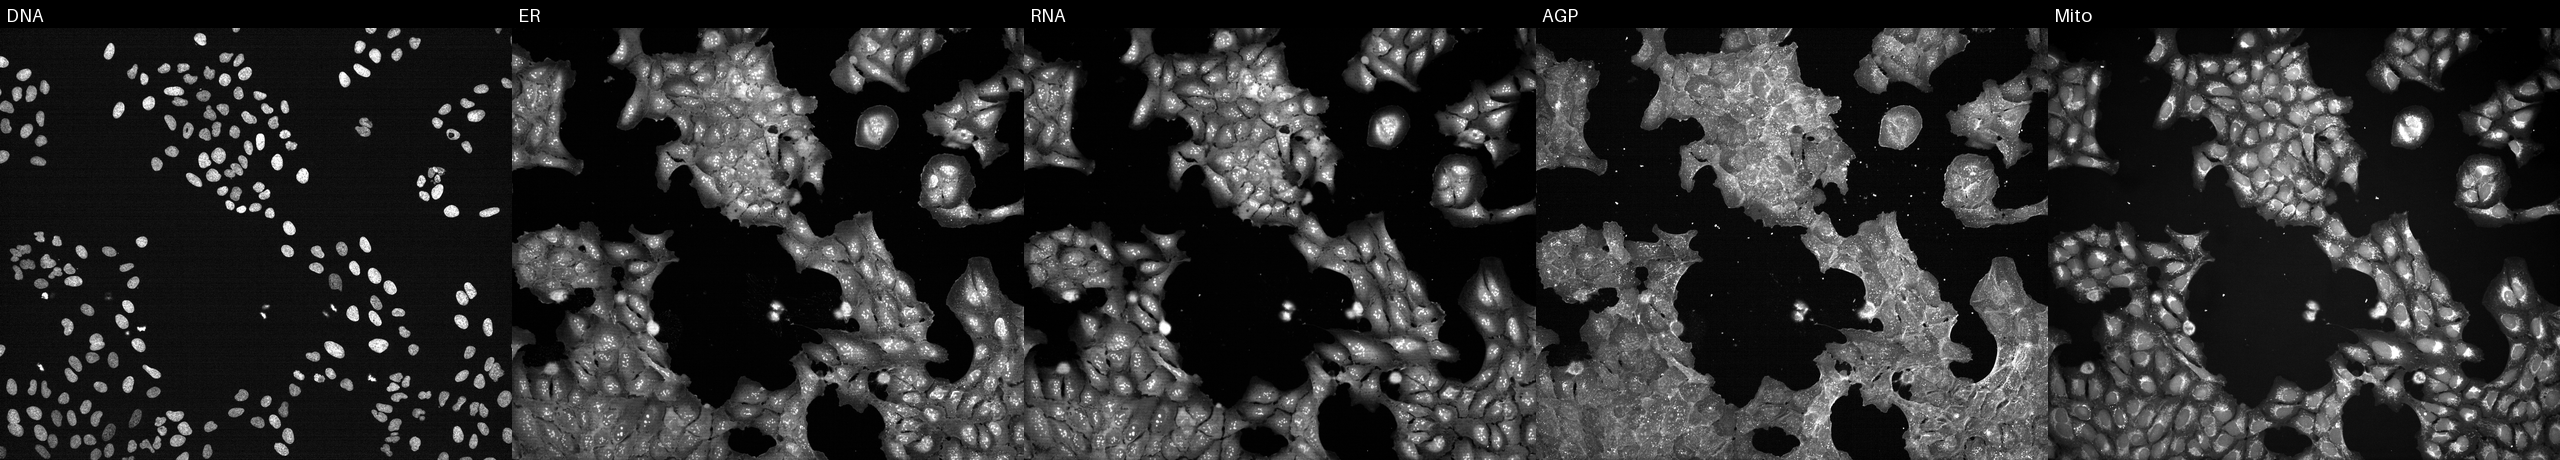
JUMP Cell Painting — TARGET2 plate. U2OS cells exposed to DMSO alone as a negative control (JUMP id JCP2022_033924). Channels (left→right): DNA (nuclei); ER (endoplasmic reticulum); RNA (nucleoli and cytoplasmic RNA); AGP (actin cytoskeleton, Golgi, and plasma membrane); Mito (mitochondria).